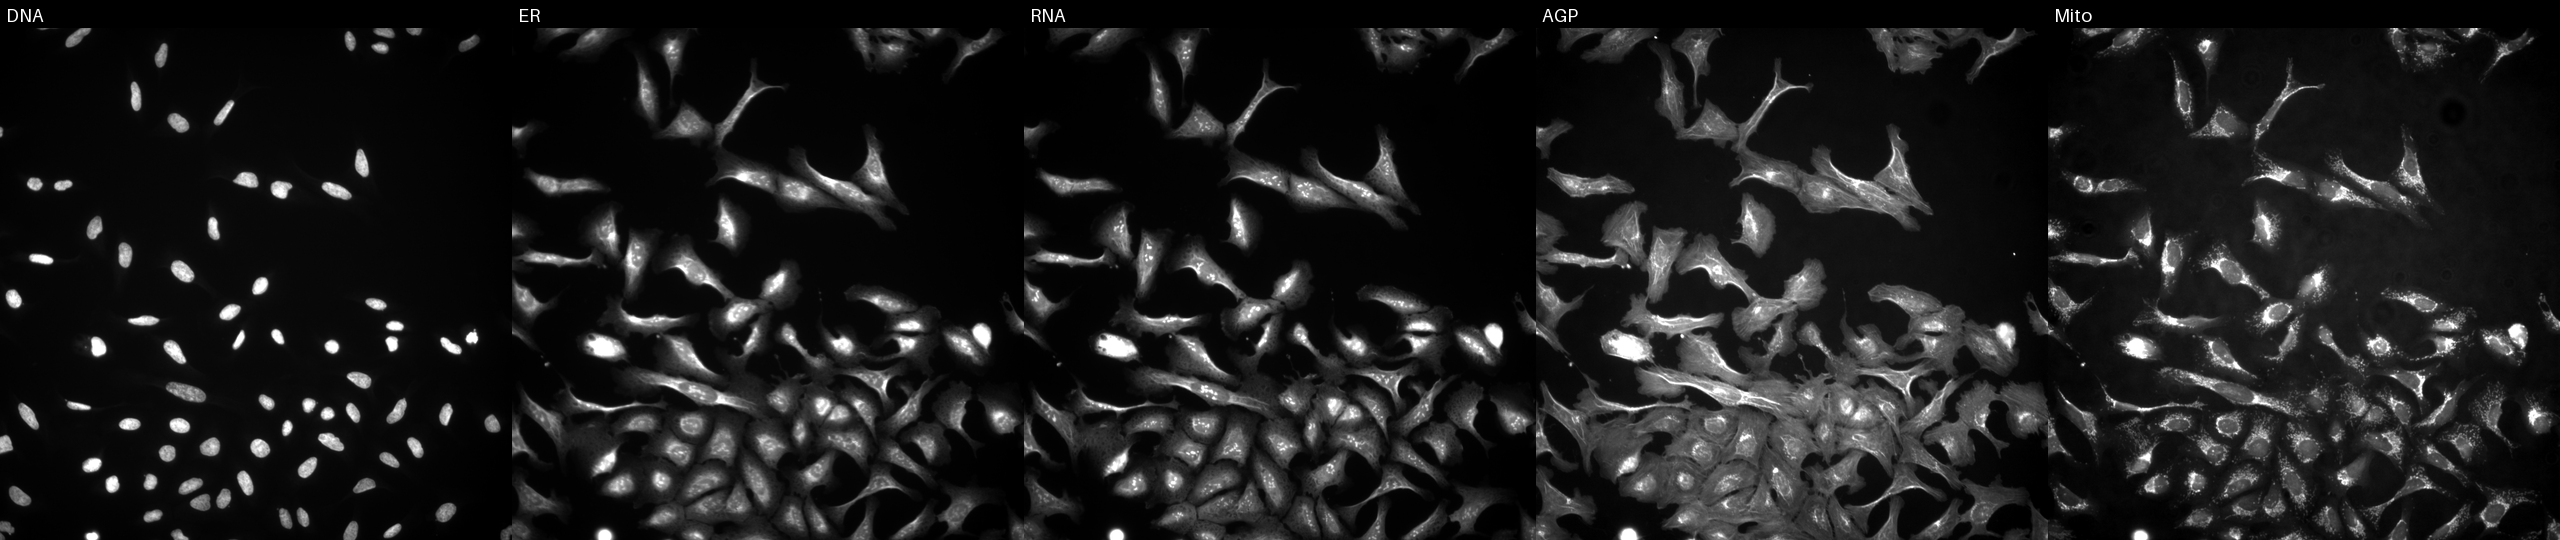
Five-channel Cell Painting image of U2OS cells transduced with an ORF construct for CRIPT (JUMP id JCP2022_902019). Channels (left→right): Hoechst 33342, concanavalin A, SYTO 14, phalloidin and WGA, MitoTracker. Source 4, plate BR00123509, well B02.